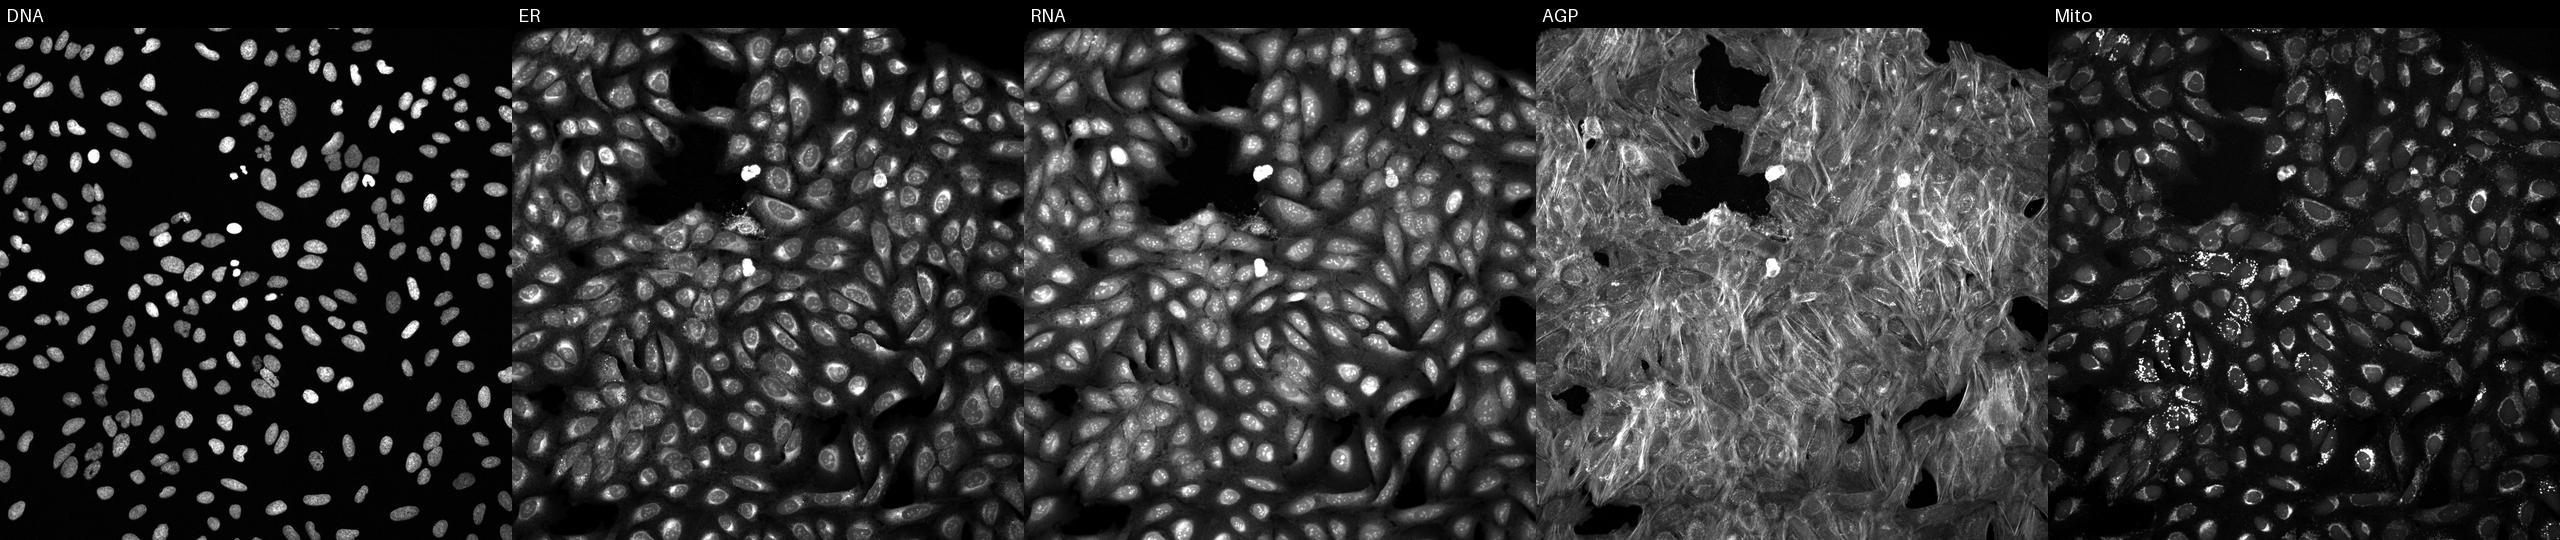
JUMP Cell Painting — COMPOUND plate. U2OS cells exposed to a small-molecule compound (InChIKey UYRYLDYJTKWPPI-UHFFFAOYSA-N) [SMILES: CCn1ncc2c(C(=O)N3CCCCC3C)cc(-c3ccccc3)nc21]. From left to right: DNA, ER, RNA, AGP, and Mito.